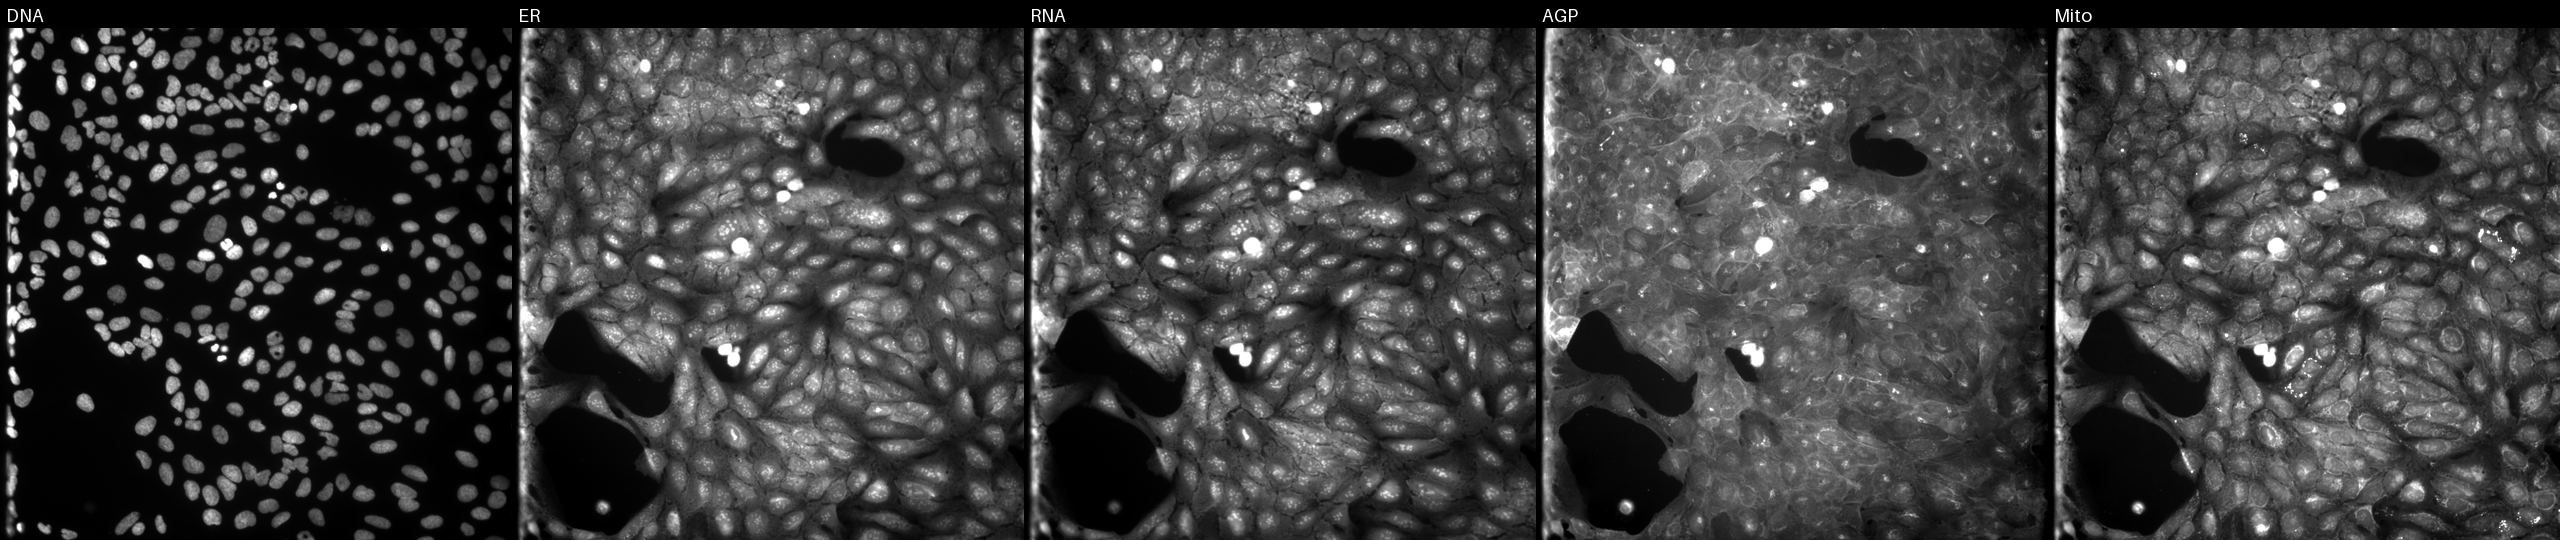
High-content fluorescence microscopy (Cell Painting). Cell line: U2OS. Perturbation: exposed to a small-molecule compound. The five panels, left to right, show DNA (nuclei); ER (endoplasmic reticulum); RNA (nucleoli and cytoplasmic RNA); AGP (actin cytoskeleton, Golgi, and plasma membrane); Mito (mitochondria).